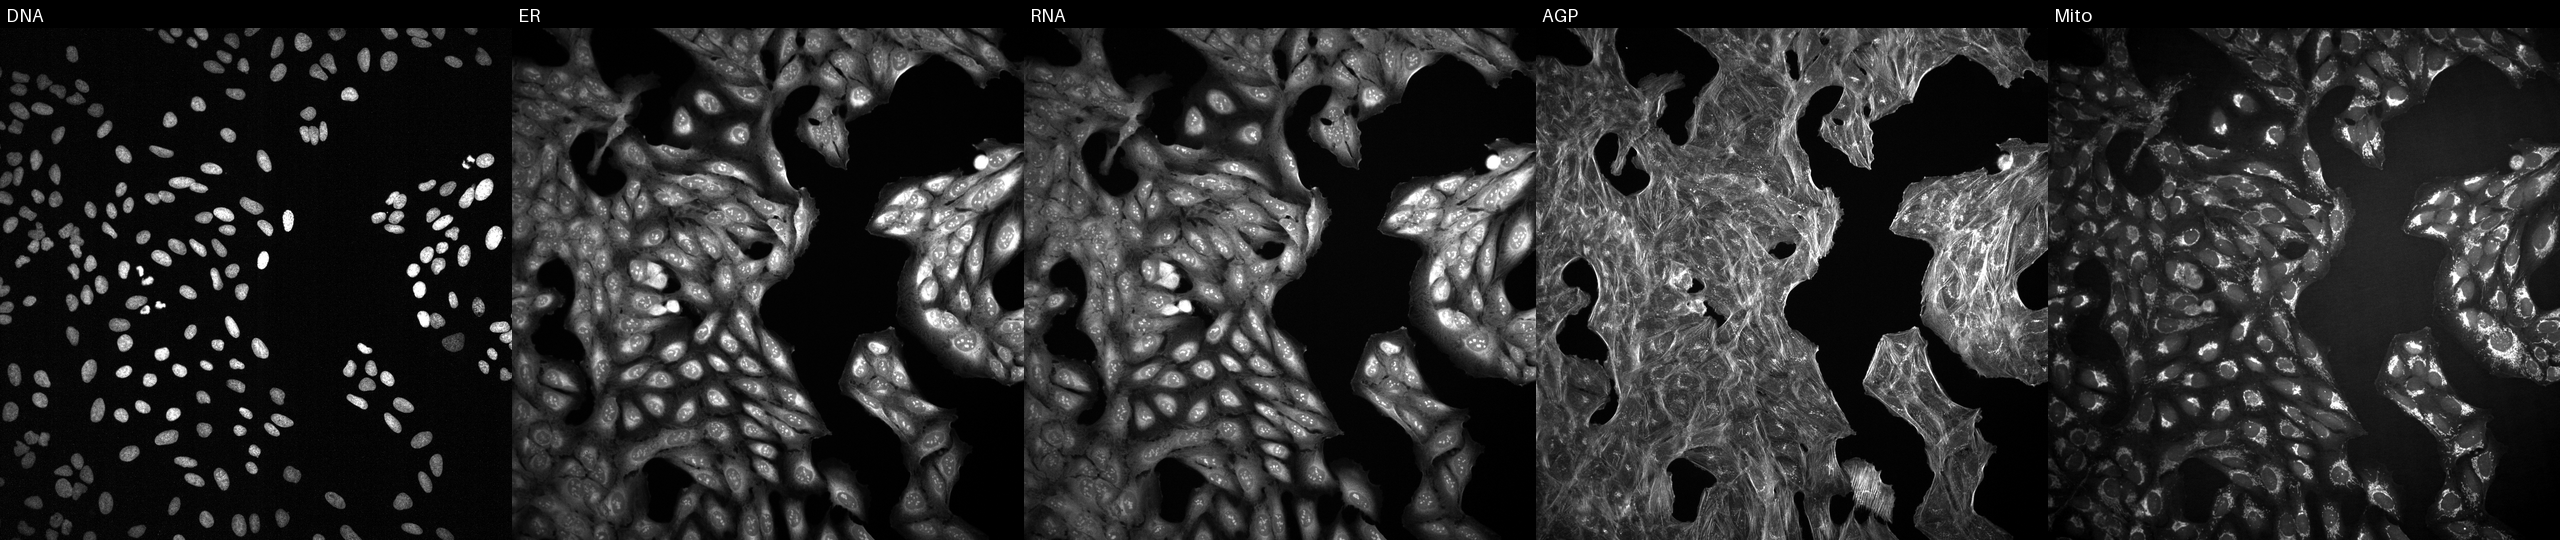
Five-channel Cell Painting image of U2OS cells treated with a small-molecule compound (JUMP id JCP2022_066287). Channels (left→right): DNA, ER, RNA, AGP, and Mito. Source 2, plate 1053600674, well I24.